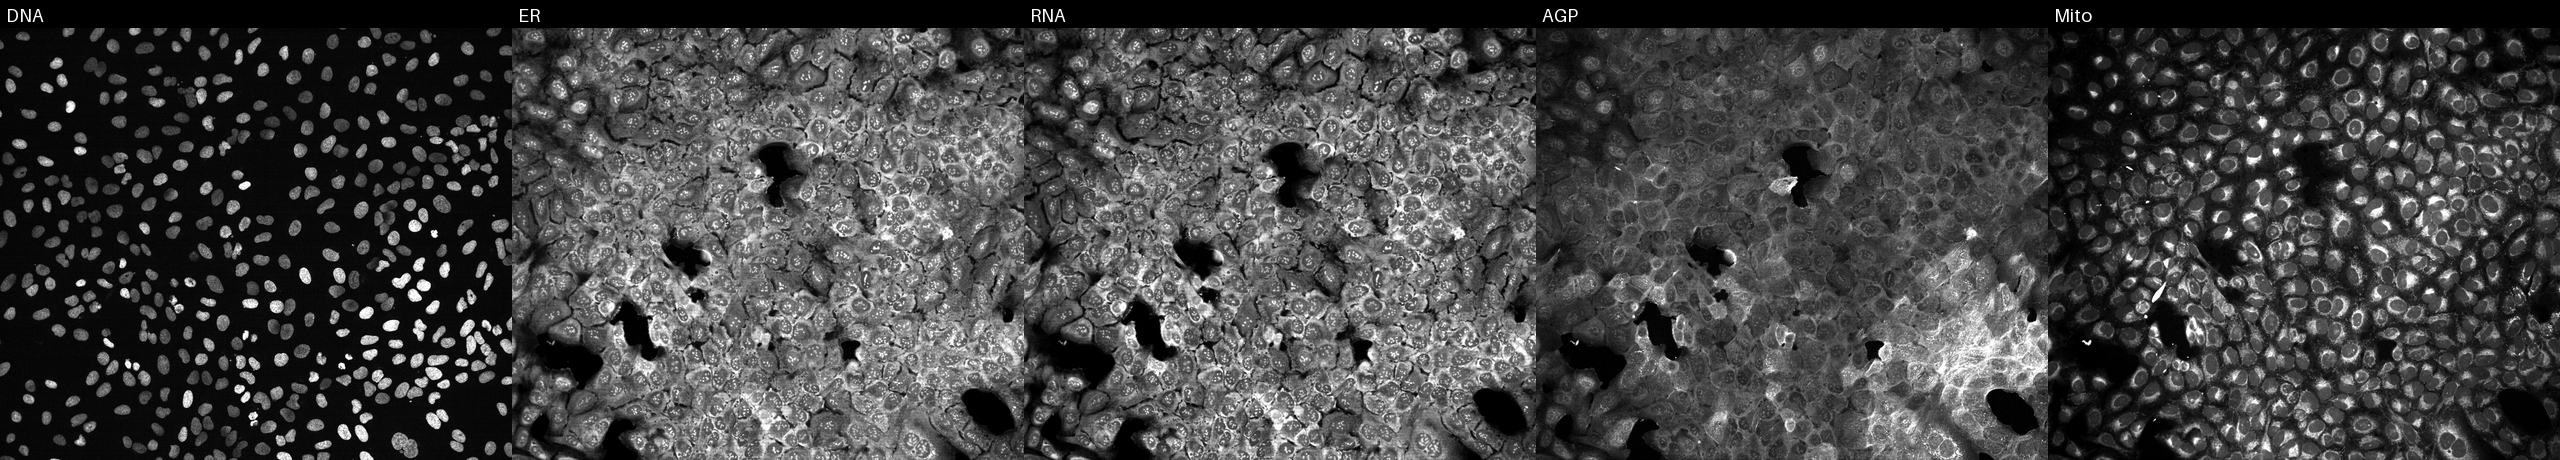
High-content fluorescence microscopy (Cell Painting). Cell line: U2OS. Perturbation: CRISPR-edited to disrupt SLC9A9 (JUMP id JCP2022_806599). The five panels, left to right, show Hoechst 33342, concanavalin A, SYTO 14, phalloidin and WGA, MitoTracker.